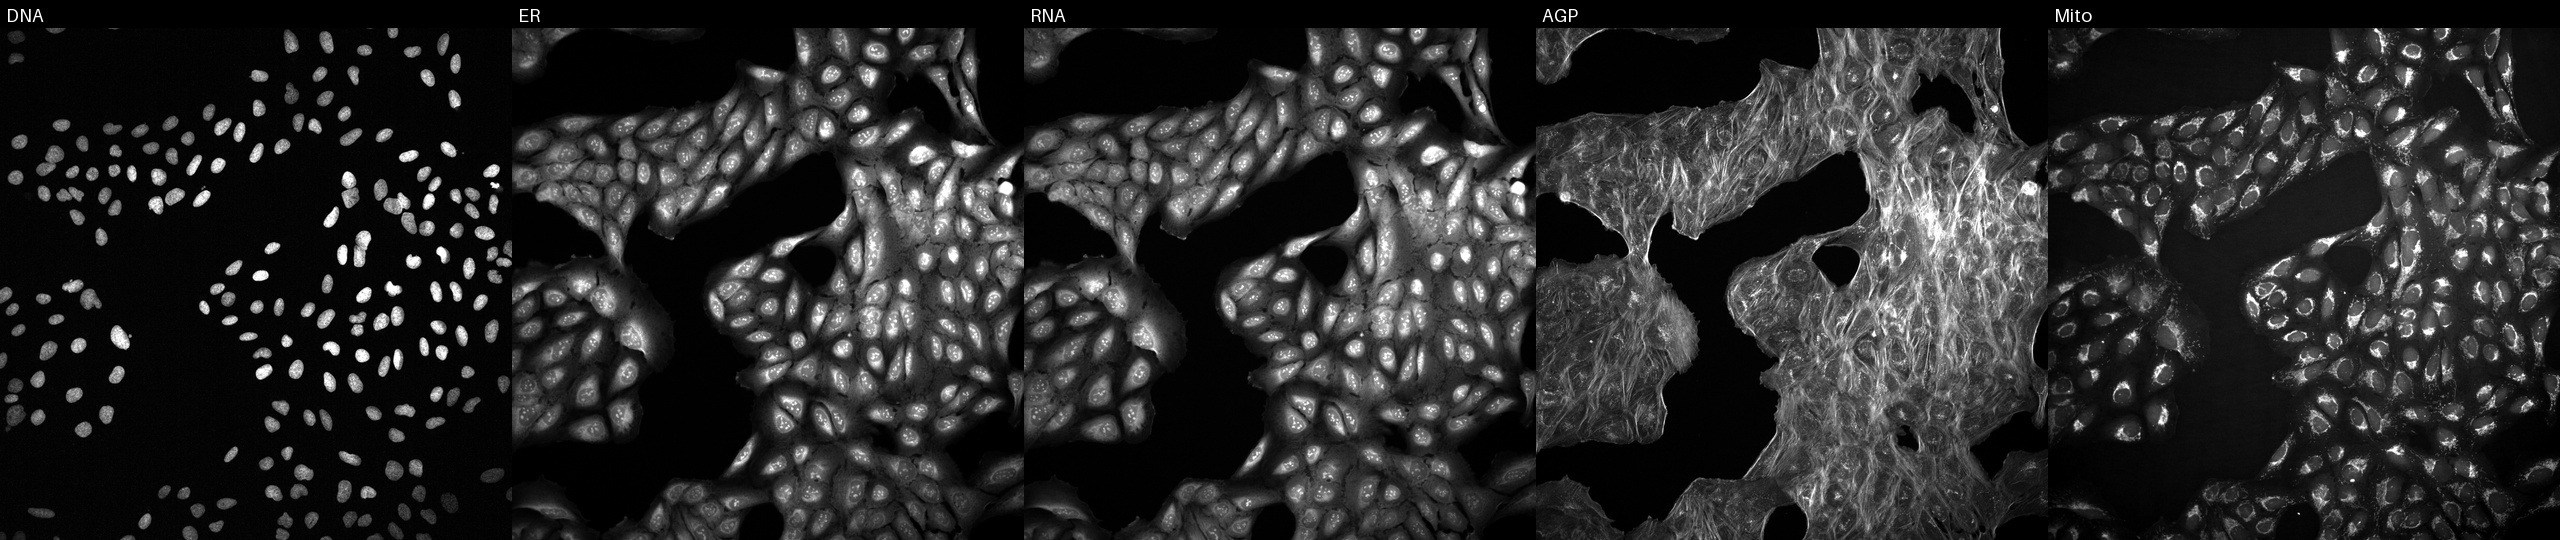
From left to right: DNA, ER, RNA, AGP, and Mito. U2OS osteosarcoma cells with an unidentified perturbation (not annotated in JUMP metadata). Cell Painting assay, JUMP-CP dataset.